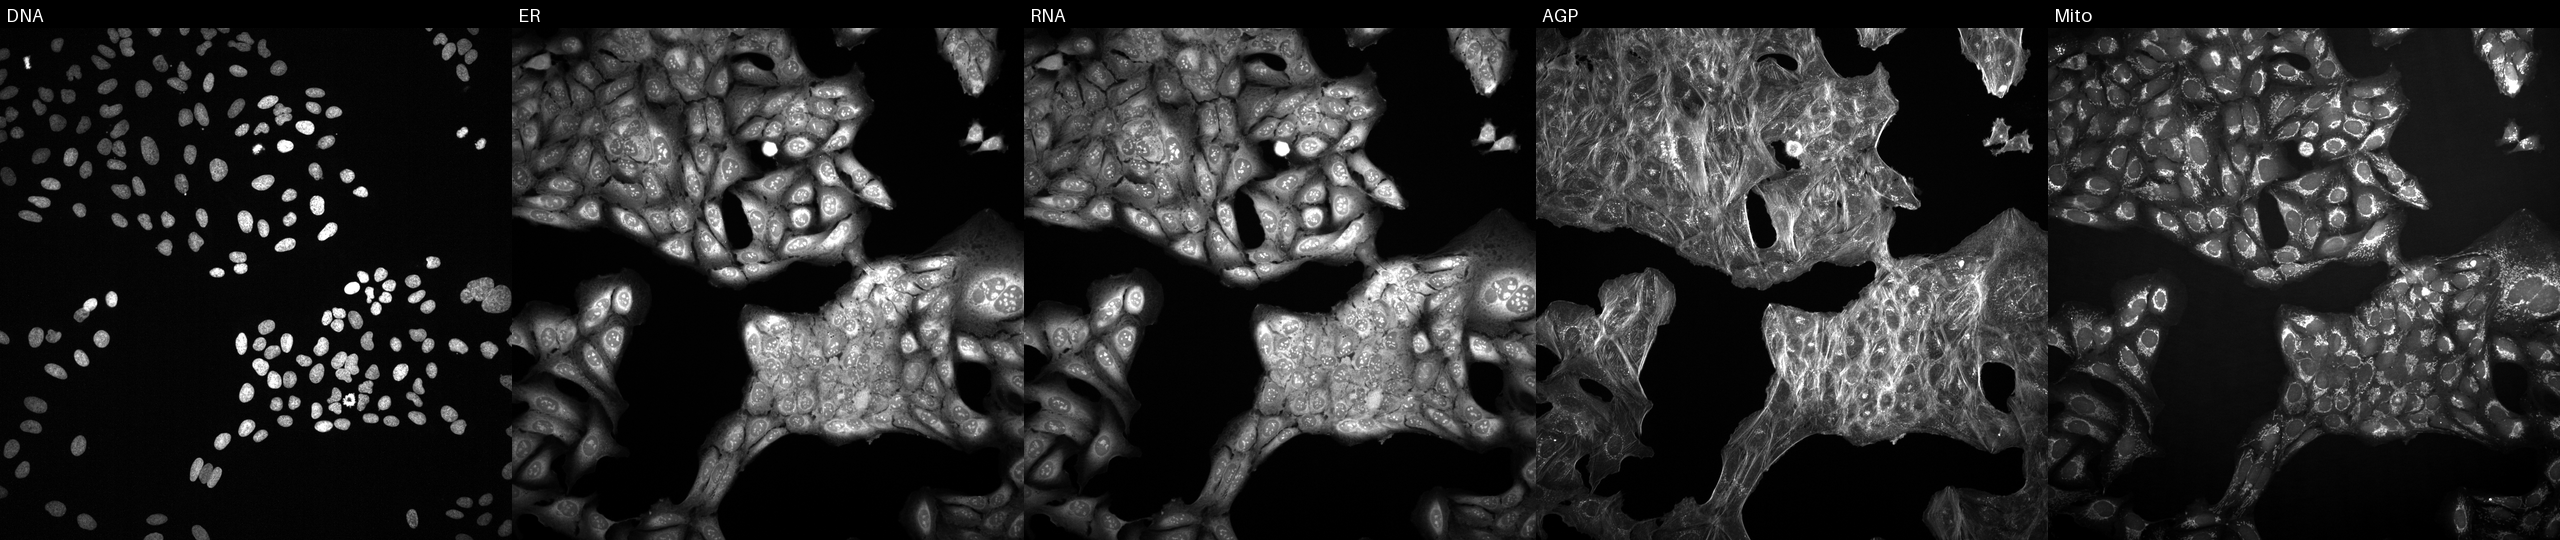
High-content fluorescence microscopy (Cell Painting). Cell line: U2OS. Perturbation: exposed to a small-molecule compound (InChIKey LLIFMNUXGDHTRO-UHFFFAOYSA-N) (JUMP id JCP2022_050162). From left to right: DNA, ER, RNA, AGP, and Mito.